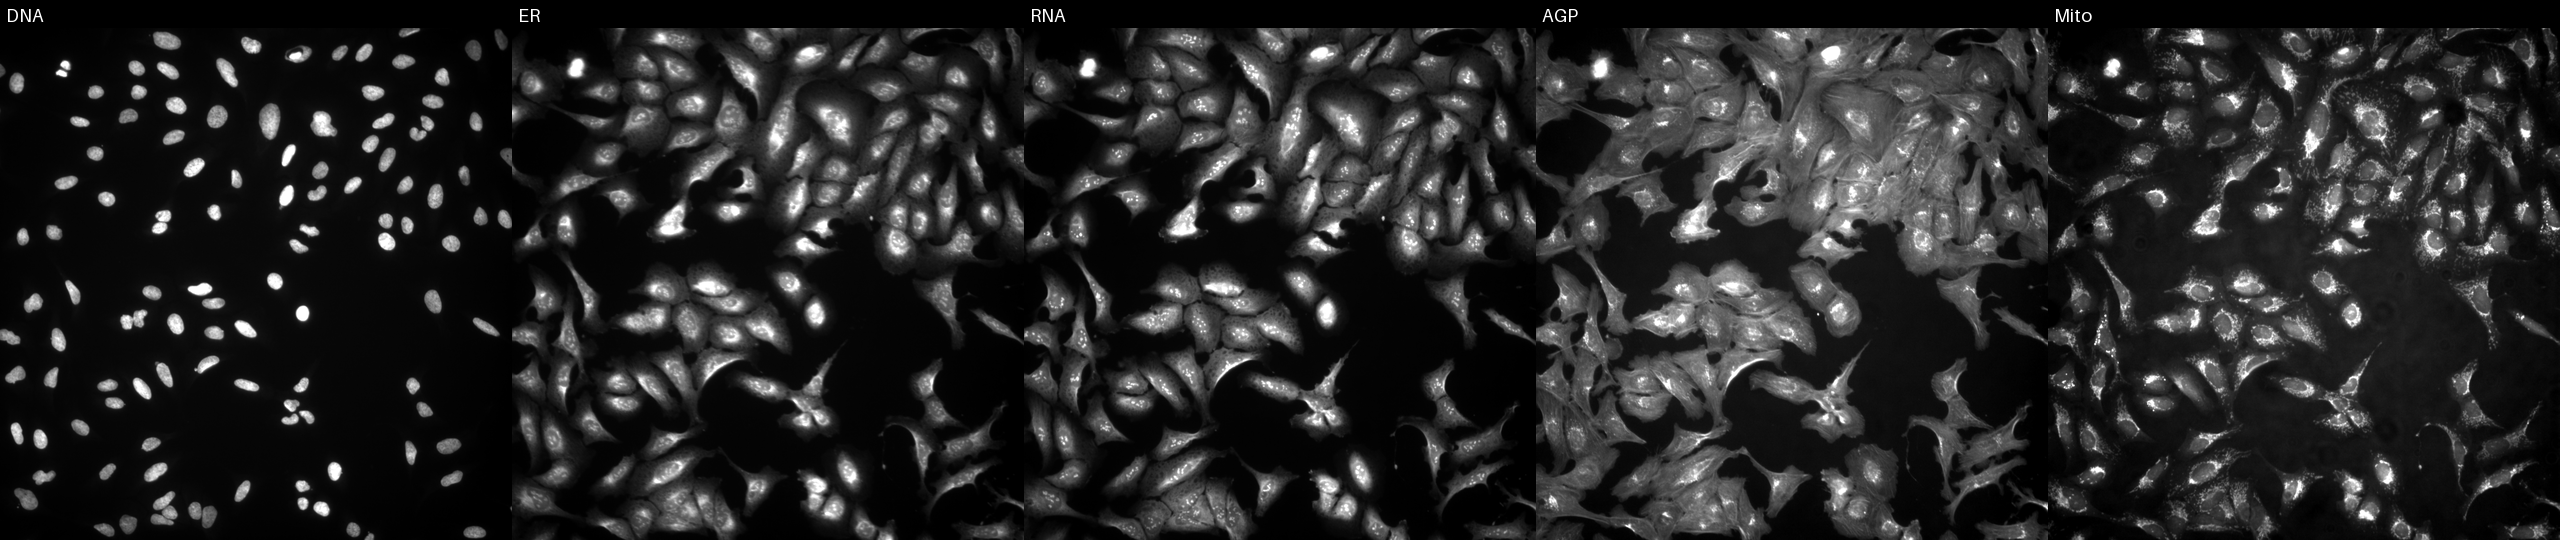
This image strip shows the five Cell Painting channels for a single field of U2OS cells transduced with an ORF construct for MRPL53 (JUMP id JCP2022_904416). From left to right: DNA, ER, RNA, AGP, and Mito. Source 4, plate BR00123509, well P07.